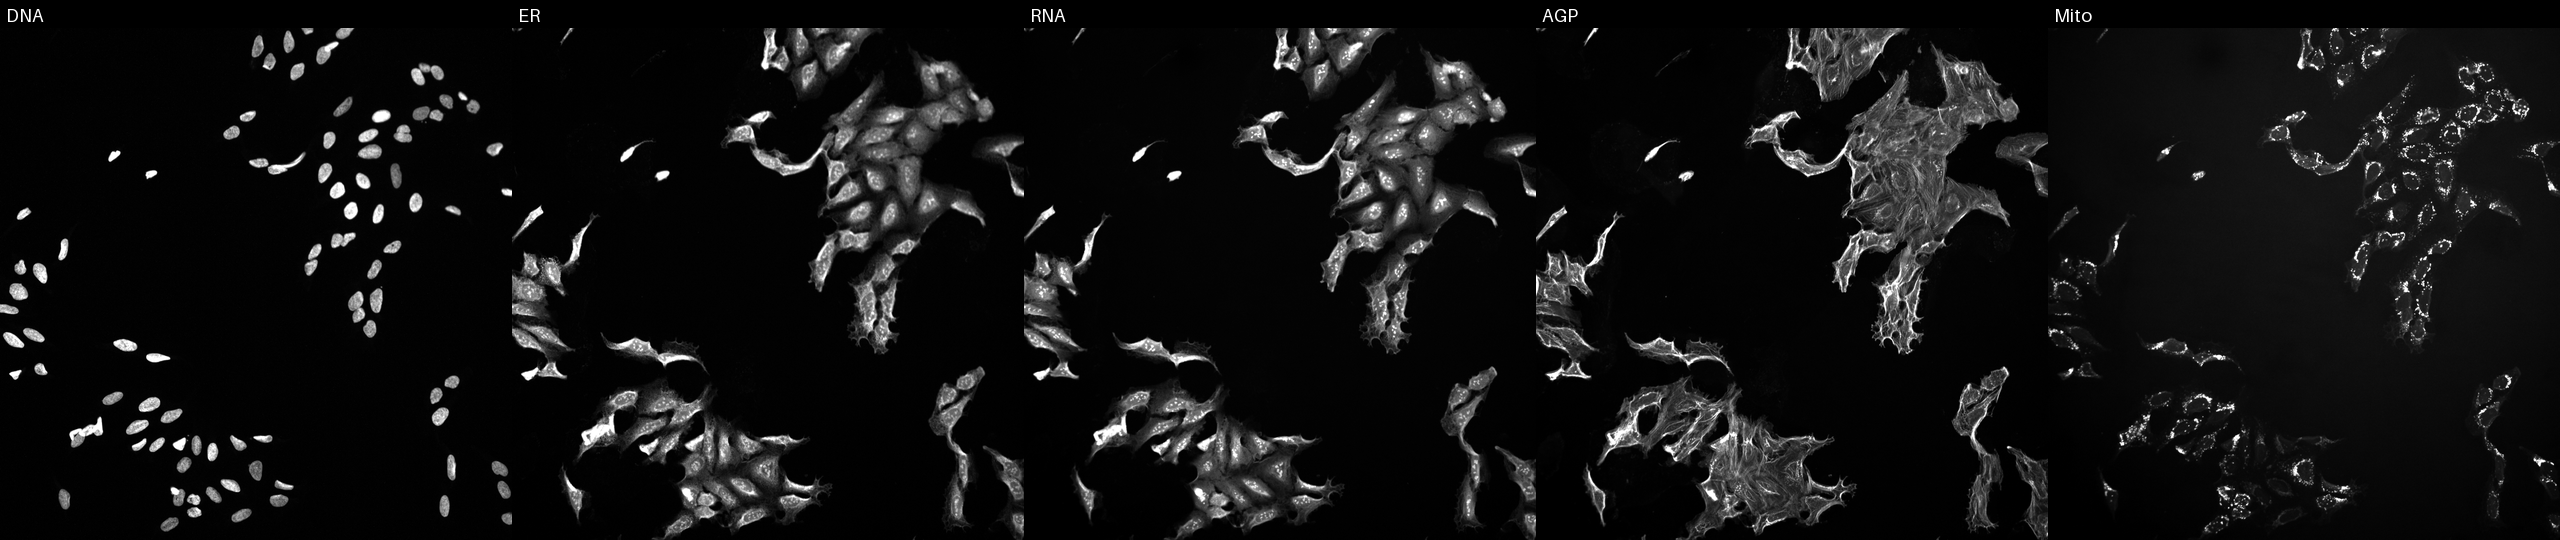
JUMP Cell Painting — TARGET2 plate. U2OS cells treated with a small-molecule compound. From left to right: DNA, ER, RNA, AGP, and Mito.